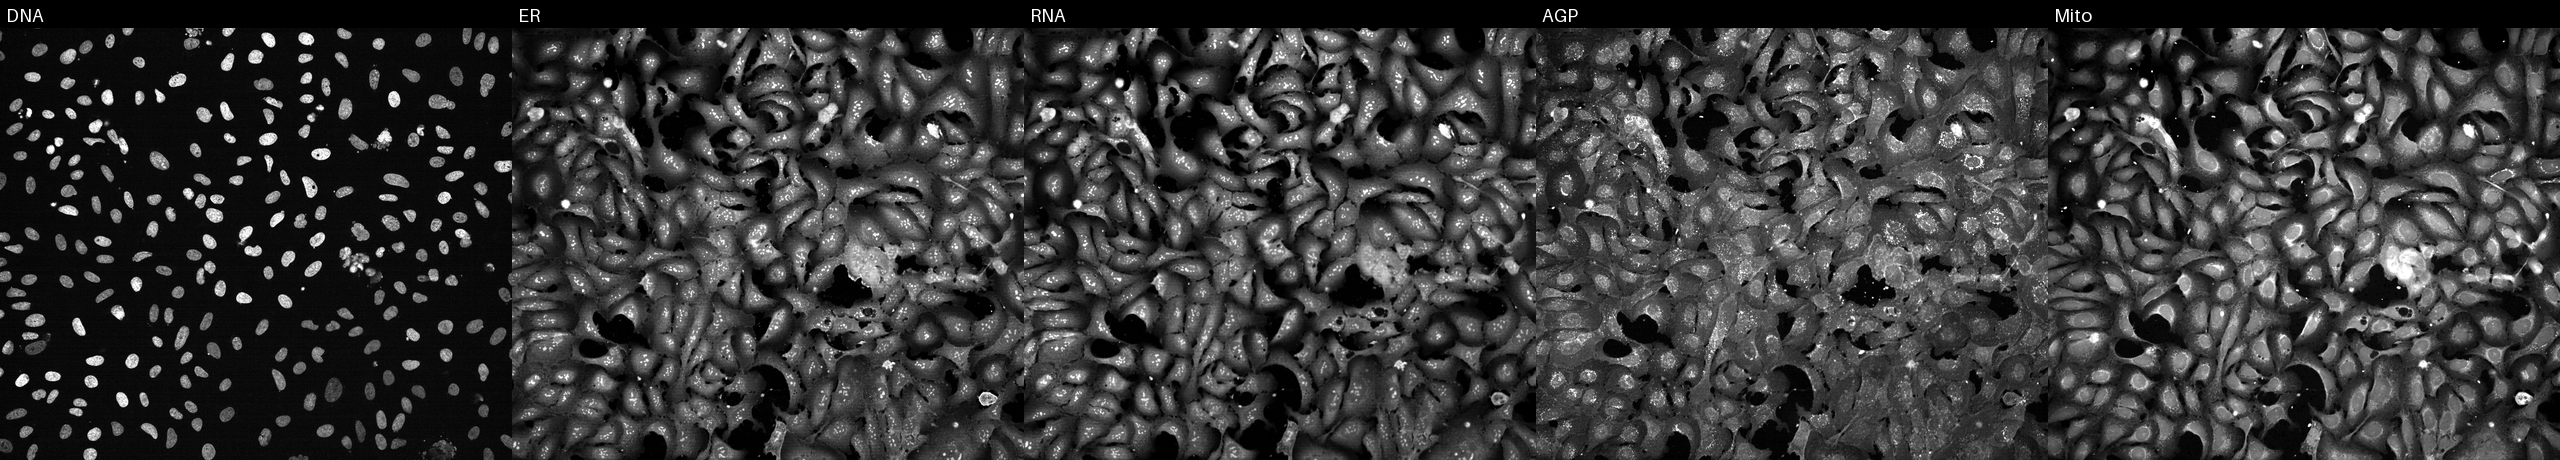
JUMP Cell Painting — CRISPR plate. U2OS cells CRISPR-edited to disrupt ALDOA. Panels show, left to right, Hoechst 33342, concanavalin A, SYTO 14, phalloidin and WGA, MitoTracker.